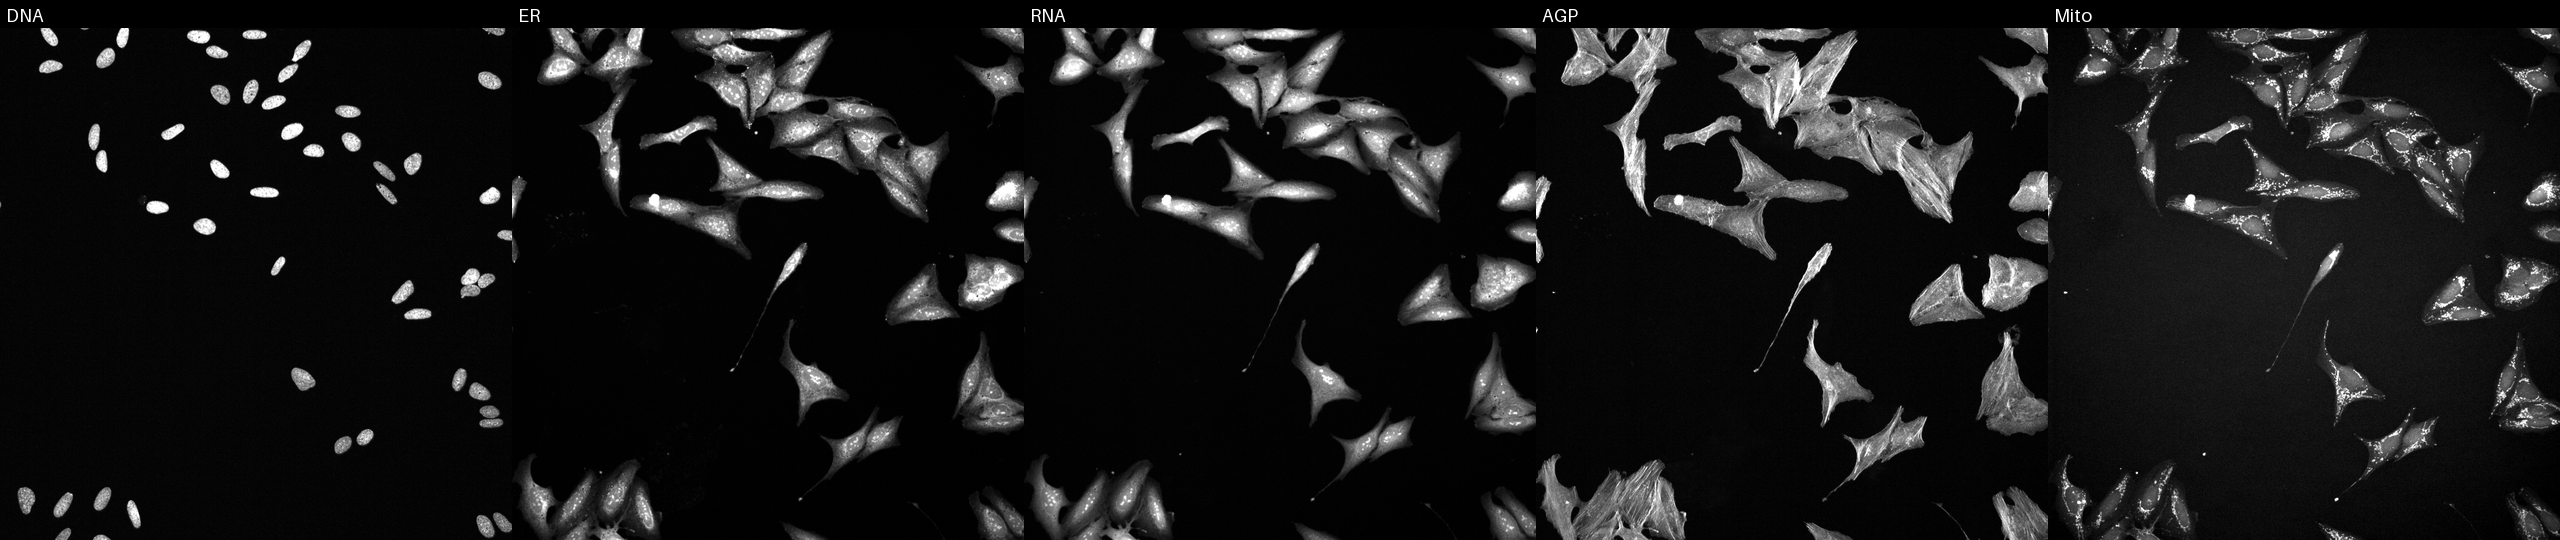
JUMP Cell Painting — TARGET2 plate. U2OS cells treated with a small-molecule compound (InChIKey YPHMISFOHDHNIV-UHFFFAOYSA-N). Panels show, left to right, DNA (nuclei); ER (endoplasmic reticulum); RNA (nucleoli and cytoplasmic RNA); AGP (actin cytoskeleton, Golgi, and plasma membrane); Mito (mitochondria).